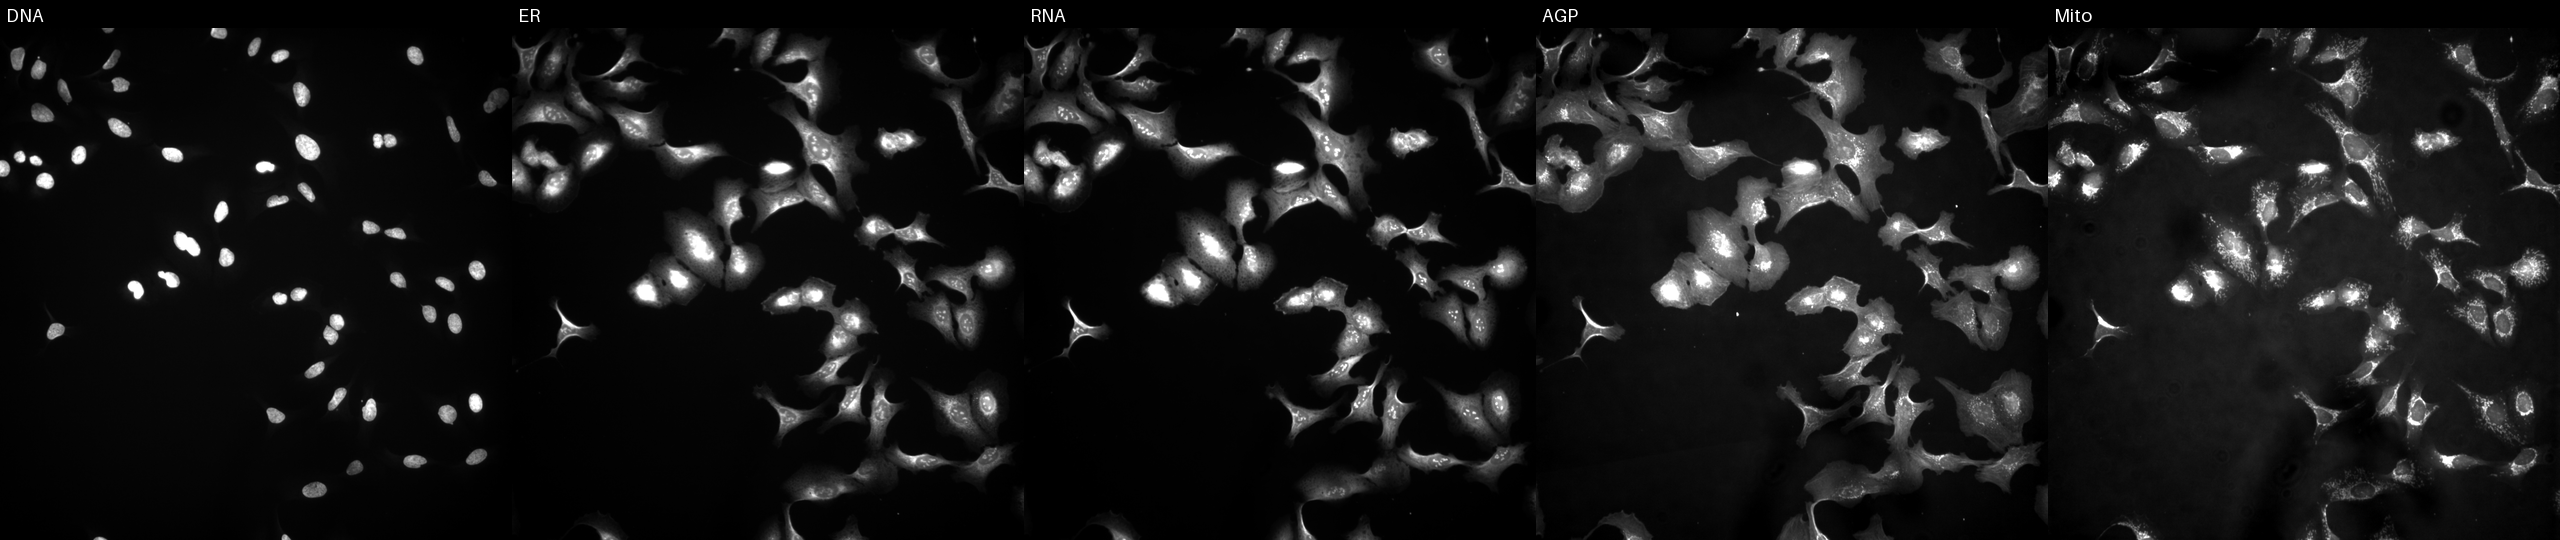
Five-channel Cell Painting image of U2OS cells overexpressing NXF1 via ORF transduction. Panels show, left to right, Hoechst 33342, concanavalin A, SYTO 14, phalloidin and WGA, MitoTracker.